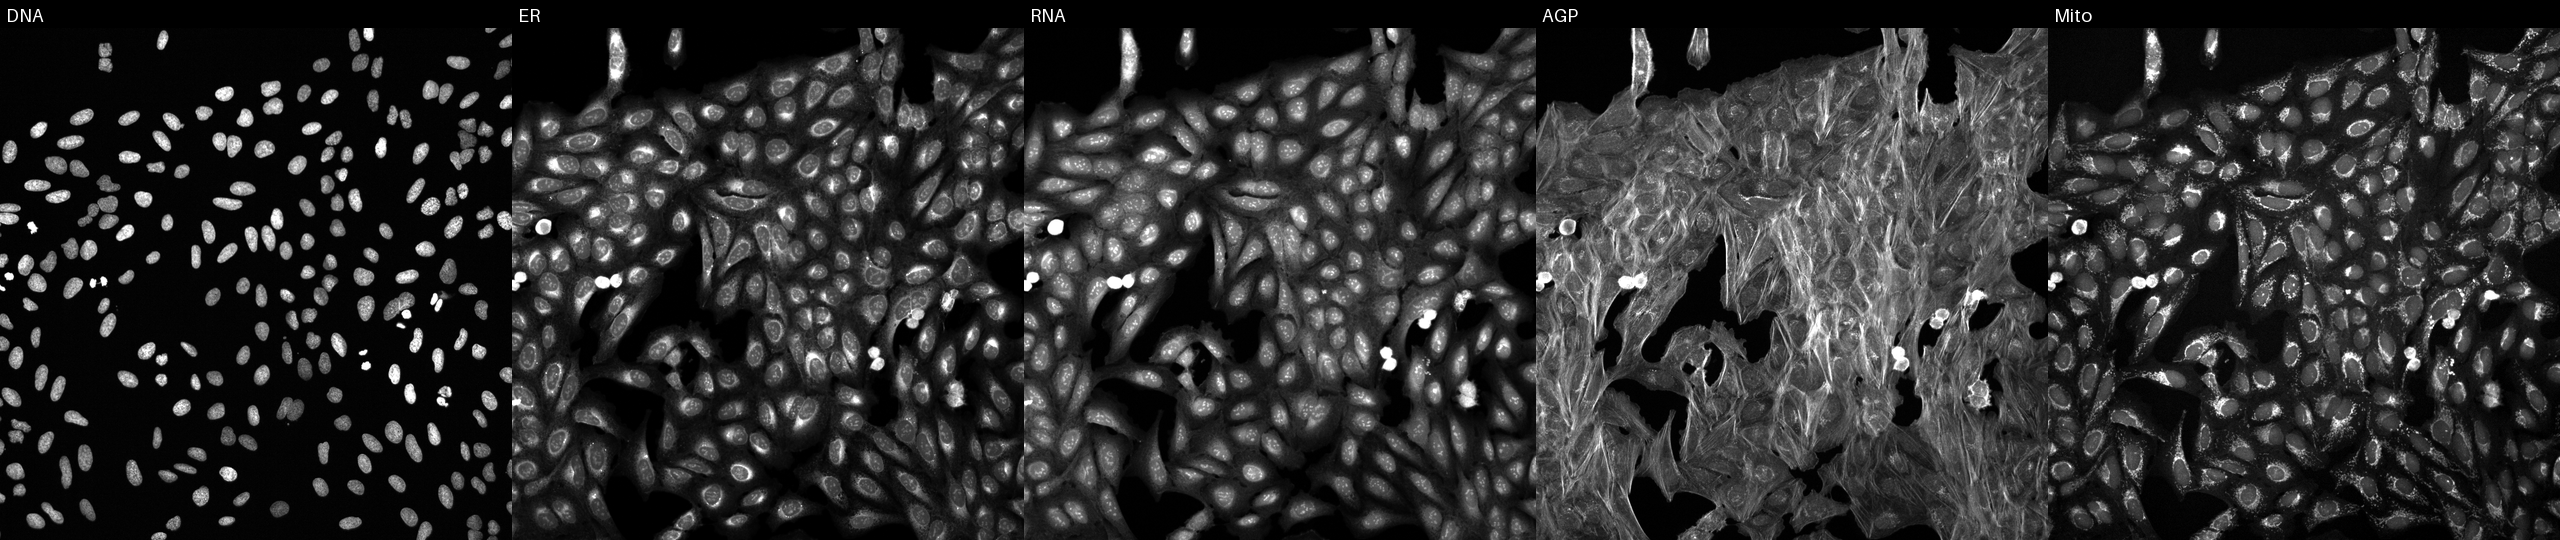
U2OS cells, Cell Painting assay, exposed to DMSO alone as a negative control. Panels show, left to right, Hoechst 33342, concanavalin A, SYTO 14, phalloidin and WGA, MitoTracker. Each panel is percentile-stretched 16-bit fluorescence. Source 6, plate 110000293093, well K24.